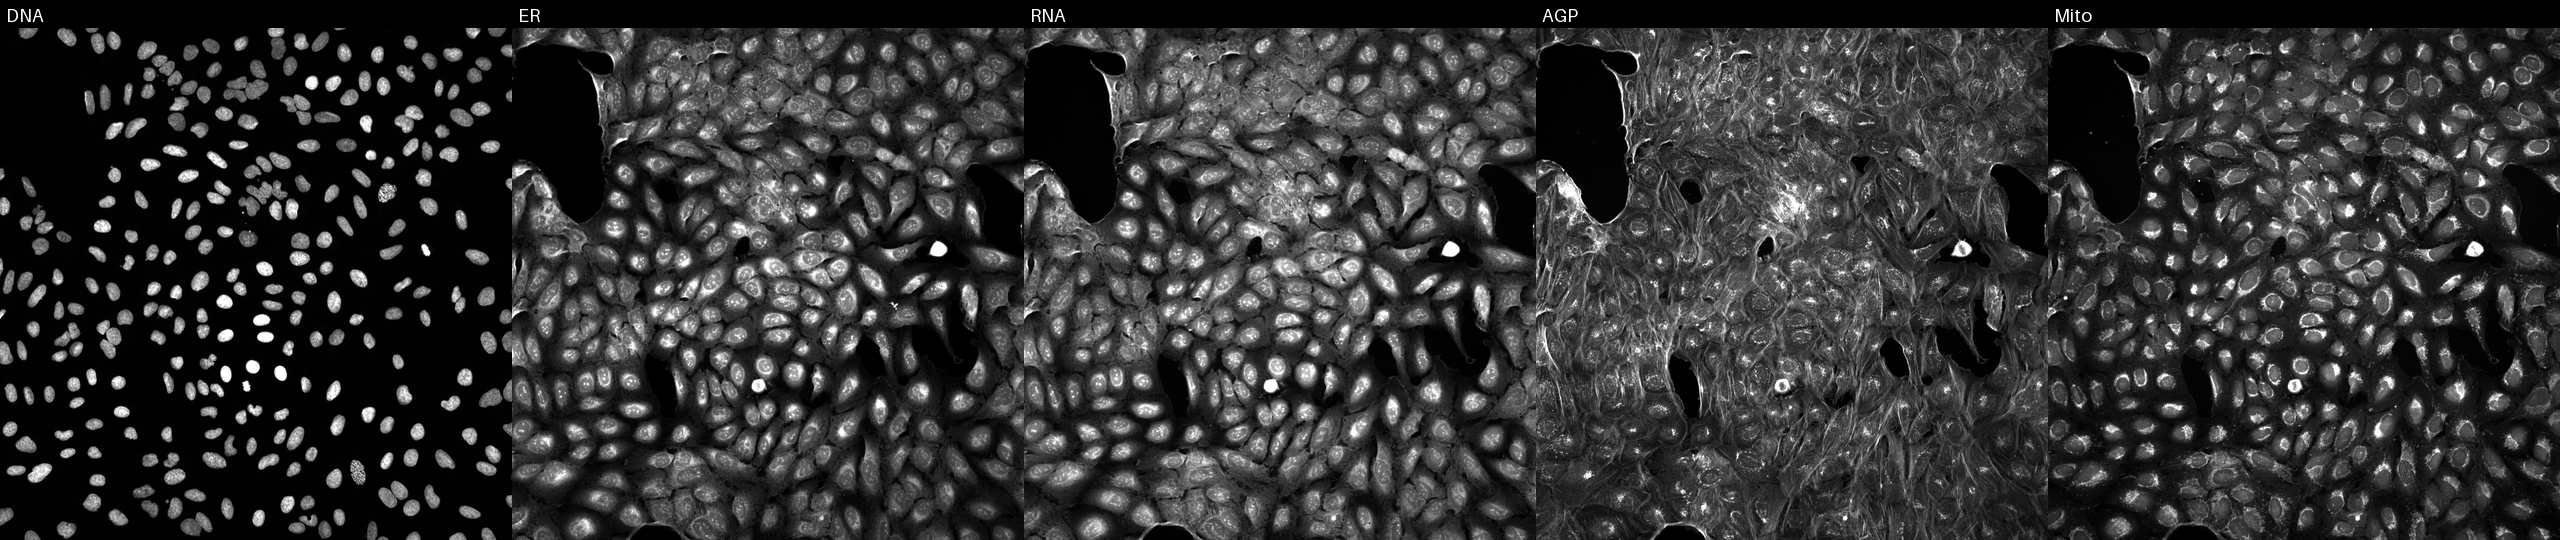
U2OS cells, Cell Painting assay, perturbed with a small-molecule compound. Channels (left→right): DNA (nuclei); ER (endoplasmic reticulum); RNA (nucleoli and cytoplasmic RNA); AGP (actin cytoskeleton, Golgi, and plasma membrane); Mito (mitochondria). Each panel is percentile-stretched 16-bit fluorescence.